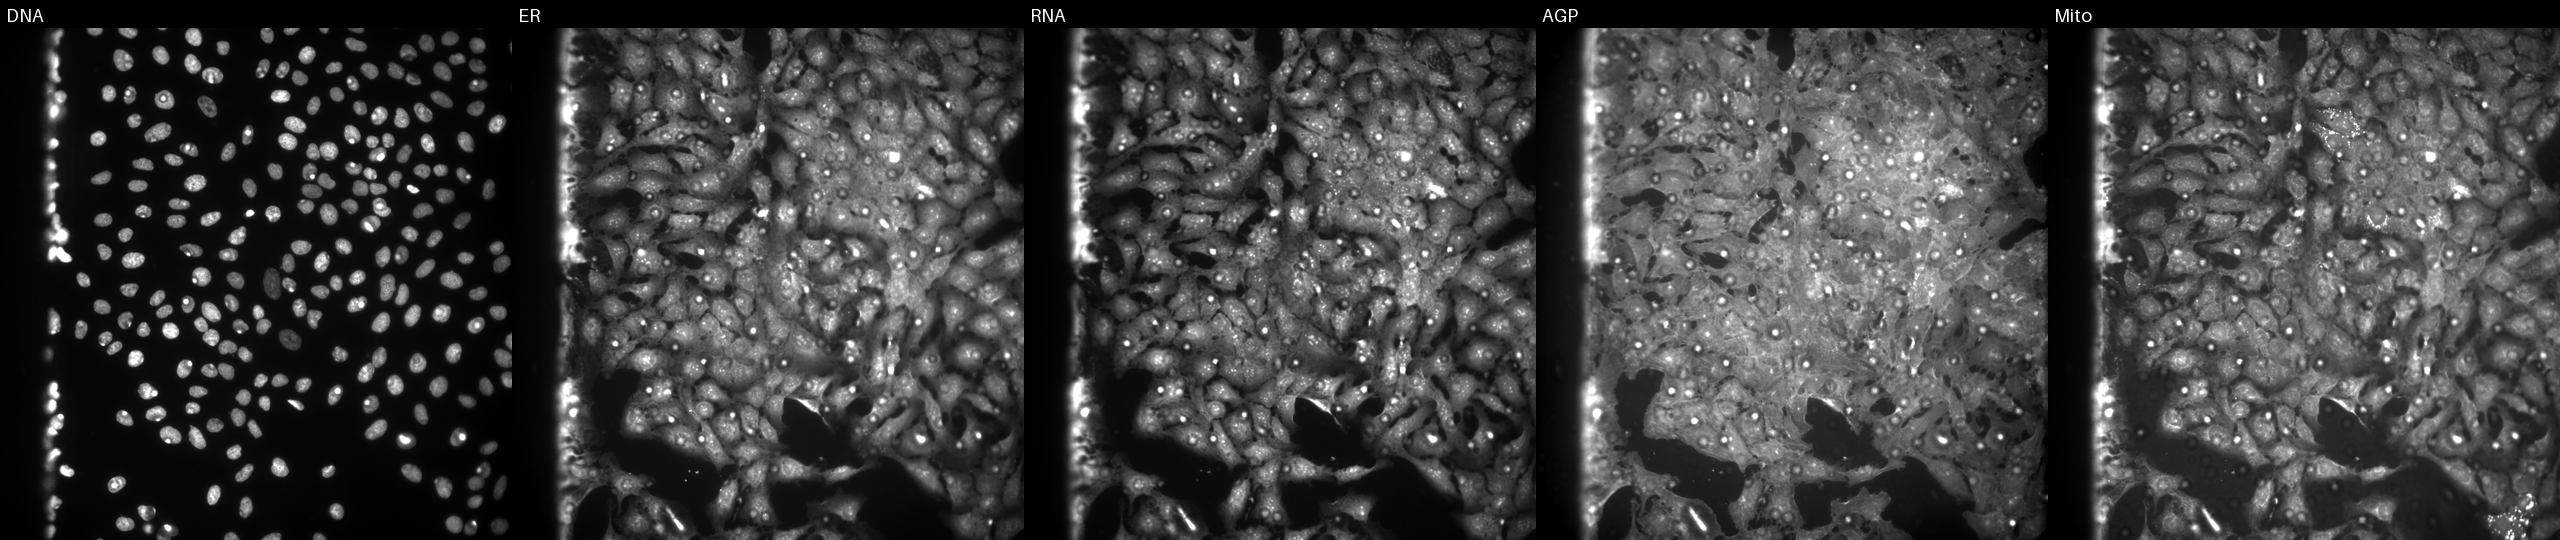
High-content fluorescence microscopy (Cell Painting). Cell line: U2OS. Perturbation: treated with FK-866 (positive-control compound) (JUMP id JCP2022_046054). The five panels, left to right, show Hoechst 33342, concanavalin A, SYTO 14, phalloidin and WGA, MitoTracker. Source 9, plate GR00003382, well D01.